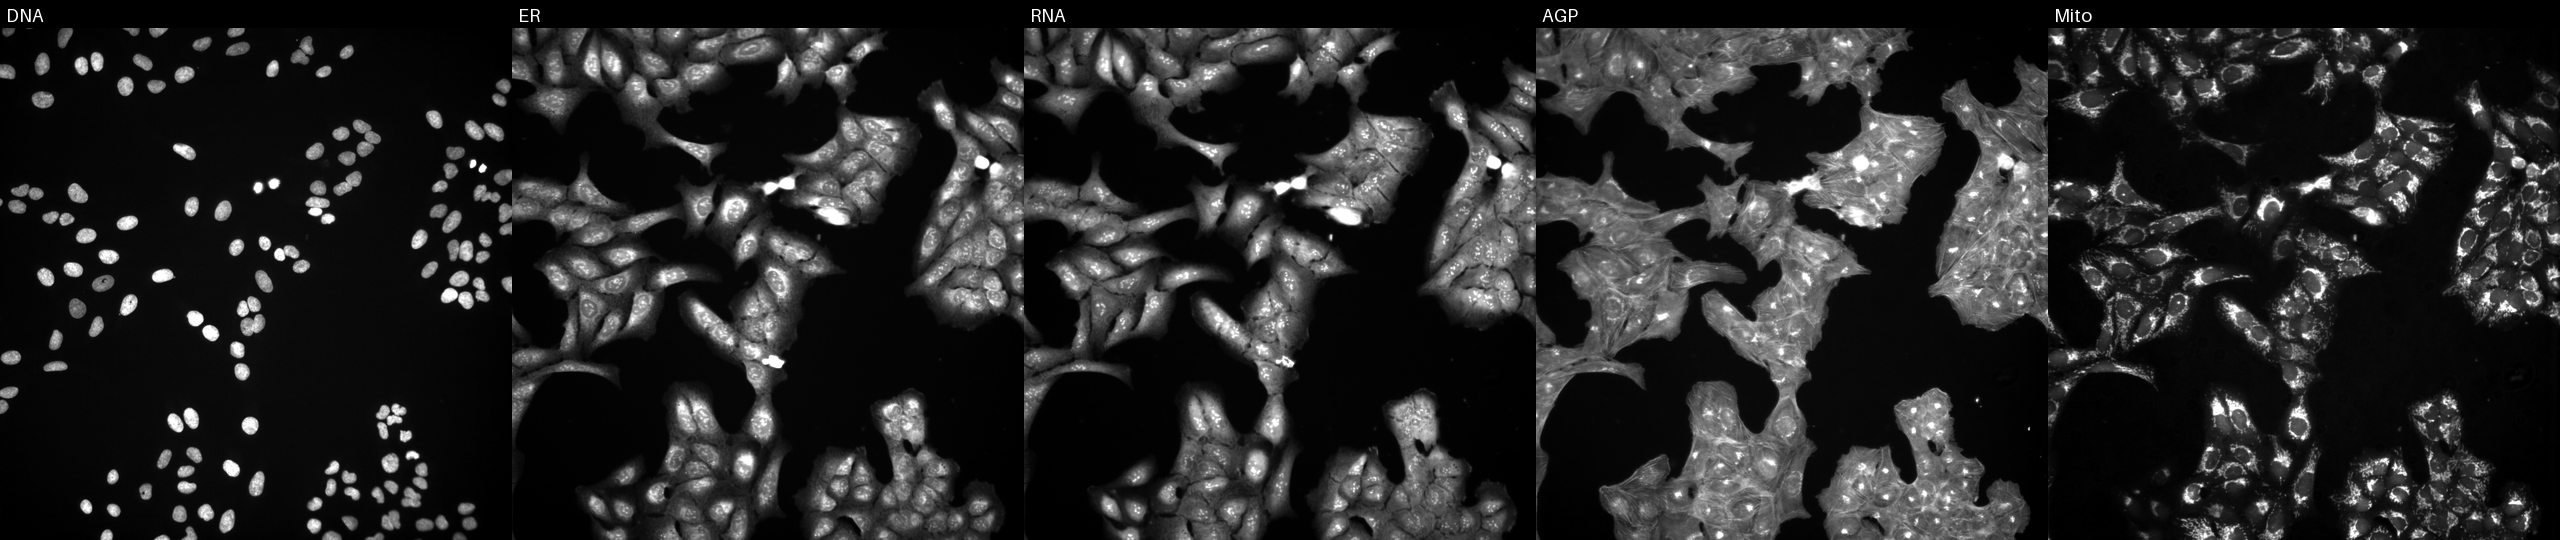
High-content fluorescence microscopy (Cell Painting). Cell line: U2OS. Perturbation: treated with DMSO vehicle only (negative control) (JUMP id JCP2022_033924). From left to right: DNA, ER, RNA, AGP, and Mito.